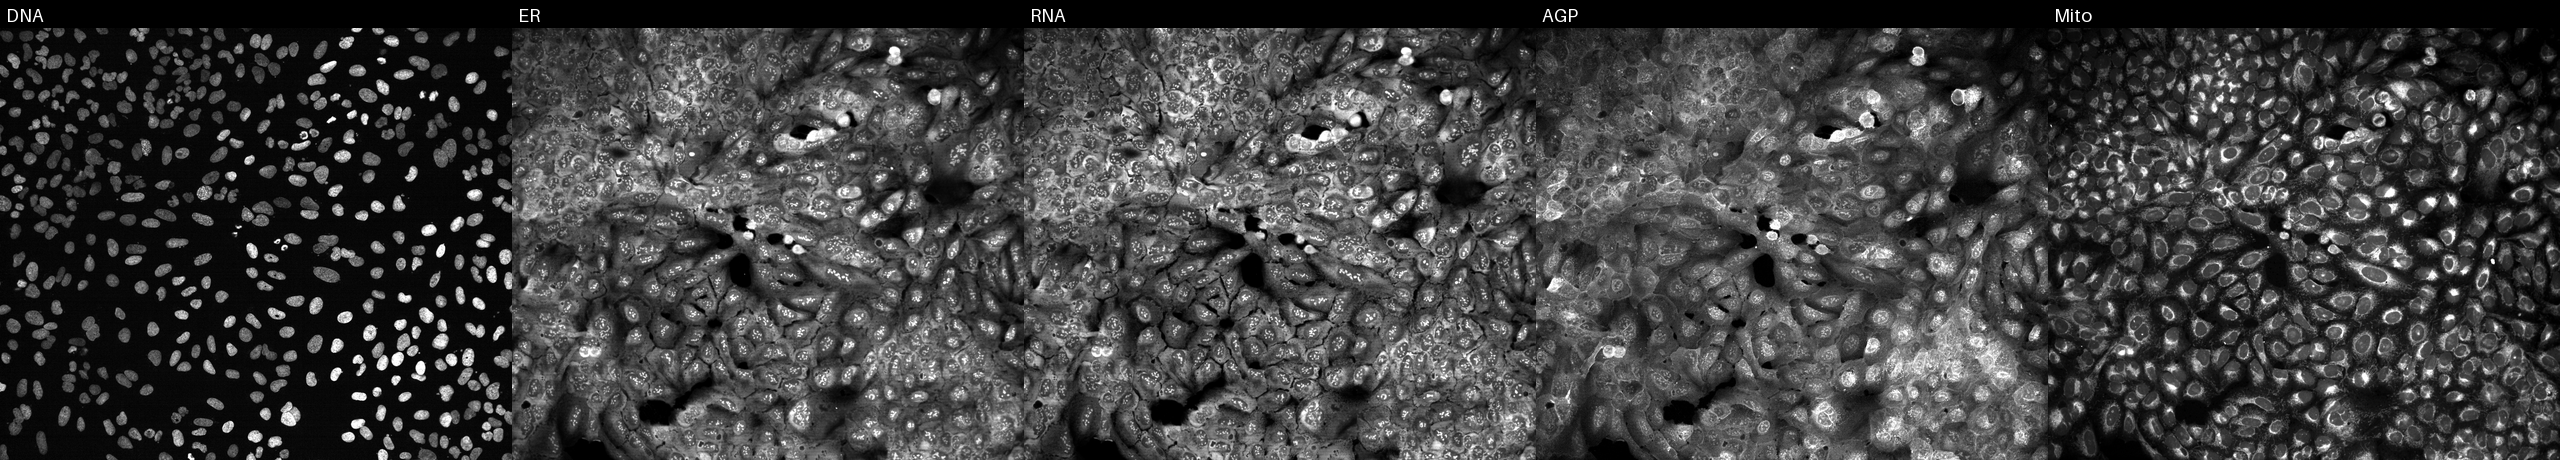
From left to right: Hoechst 33342, concanavalin A, SYTO 14, phalloidin and WGA, MitoTracker. U2OS osteosarcoma cells CRISPR-edited to disrupt PYGL. Cell Painting assay, JUMP-CP dataset.